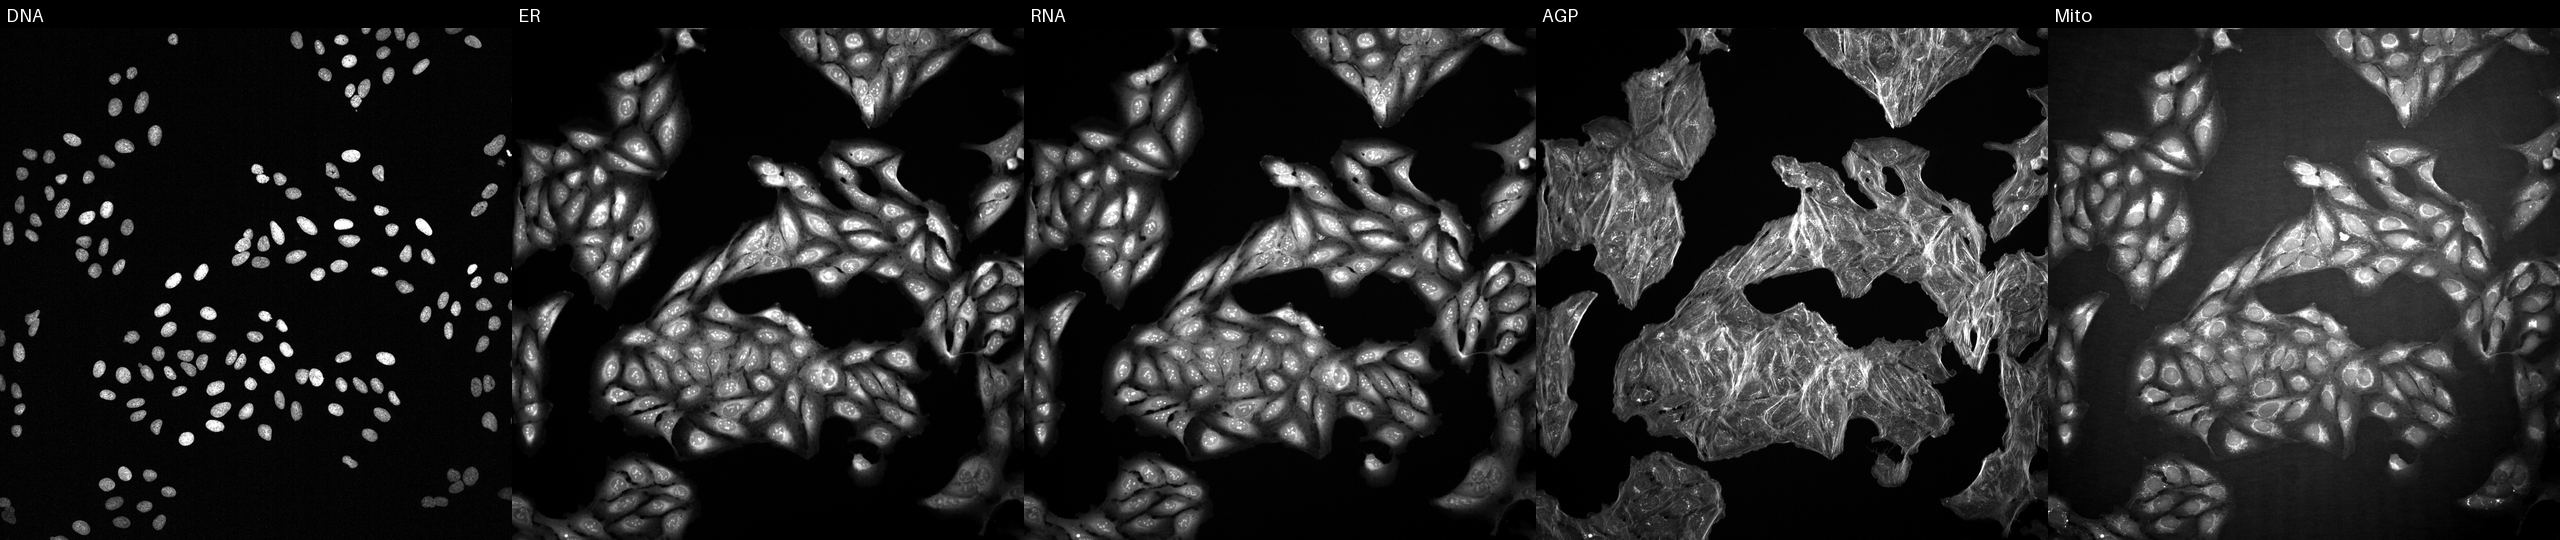
U2OS cells, Cell Painting assay, treated with a small-molecule compound (InChIKey PGLFTMWGTGTWMW-UHFFFAOYSA-N). Channels (left→right): DNA (nuclei); ER (endoplasmic reticulum); RNA (nucleoli and cytoplasmic RNA); AGP (actin cytoskeleton, Golgi, and plasma membrane); Mito (mitochondria). Each panel is percentile-stretched 16-bit fluorescence. Source 2, plate 1053601763, well G22.